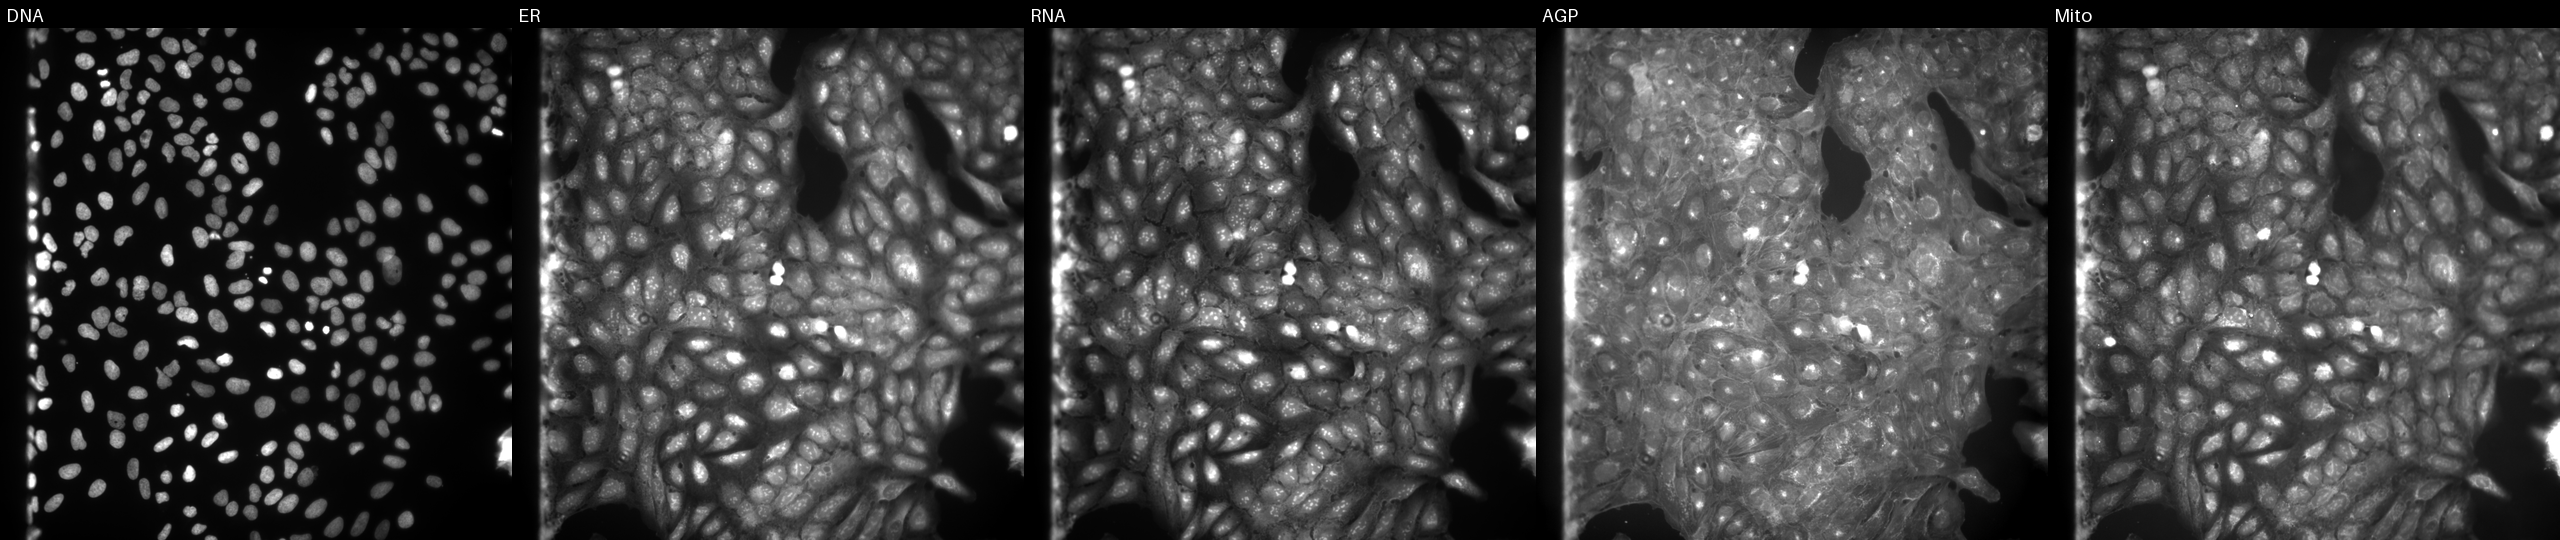
U2OS cells, Cell Painting assay, exposed to a small-molecule compound. The five panels, left to right, show DNA (nuclei); ER (endoplasmic reticulum); RNA (nucleoli and cytoplasmic RNA); AGP (actin cytoskeleton, Golgi, and plasma membrane); Mito (mitochondria). Each panel is percentile-stretched 16-bit fluorescence.